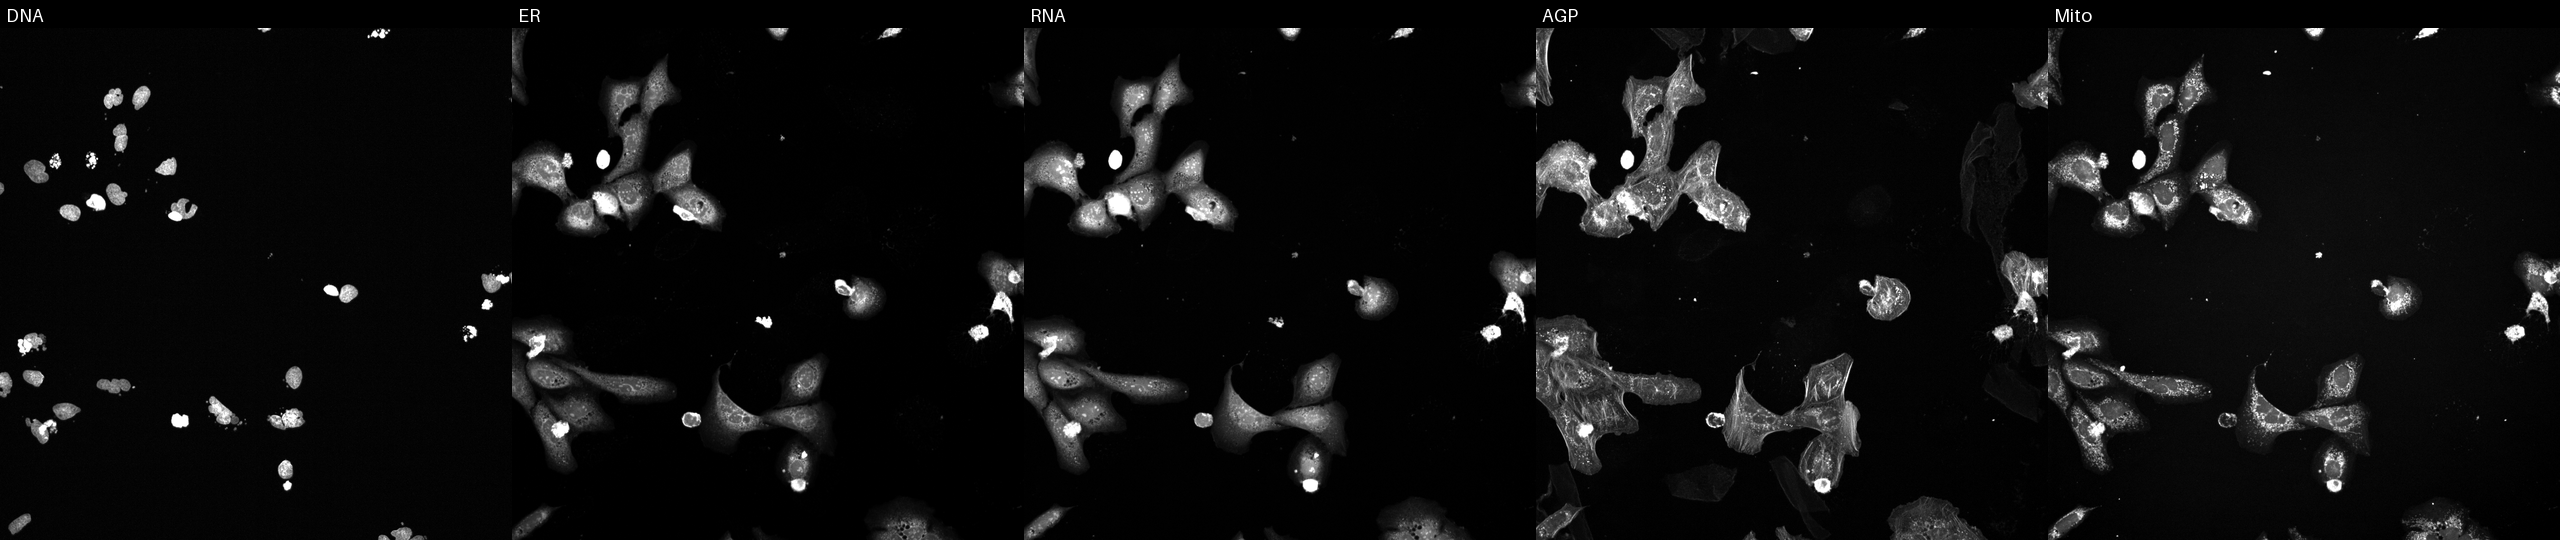
Five-channel Cell Painting image of U2OS cells exposed to a small-molecule compound (InChIKey QTBWCSQGBMPECM-UHFFFAOYSA-N) [SMILES: CCn1cc(-c2ccnc3[nH]c(-c4cccc(CN(C)C)c4)cc23)c(-c2ccc(NC(=O)N(C)C)cc2)n1]. From left to right: Hoechst 33342, concanavalin A, SYTO 14, phalloidin and WGA, MitoTracker.